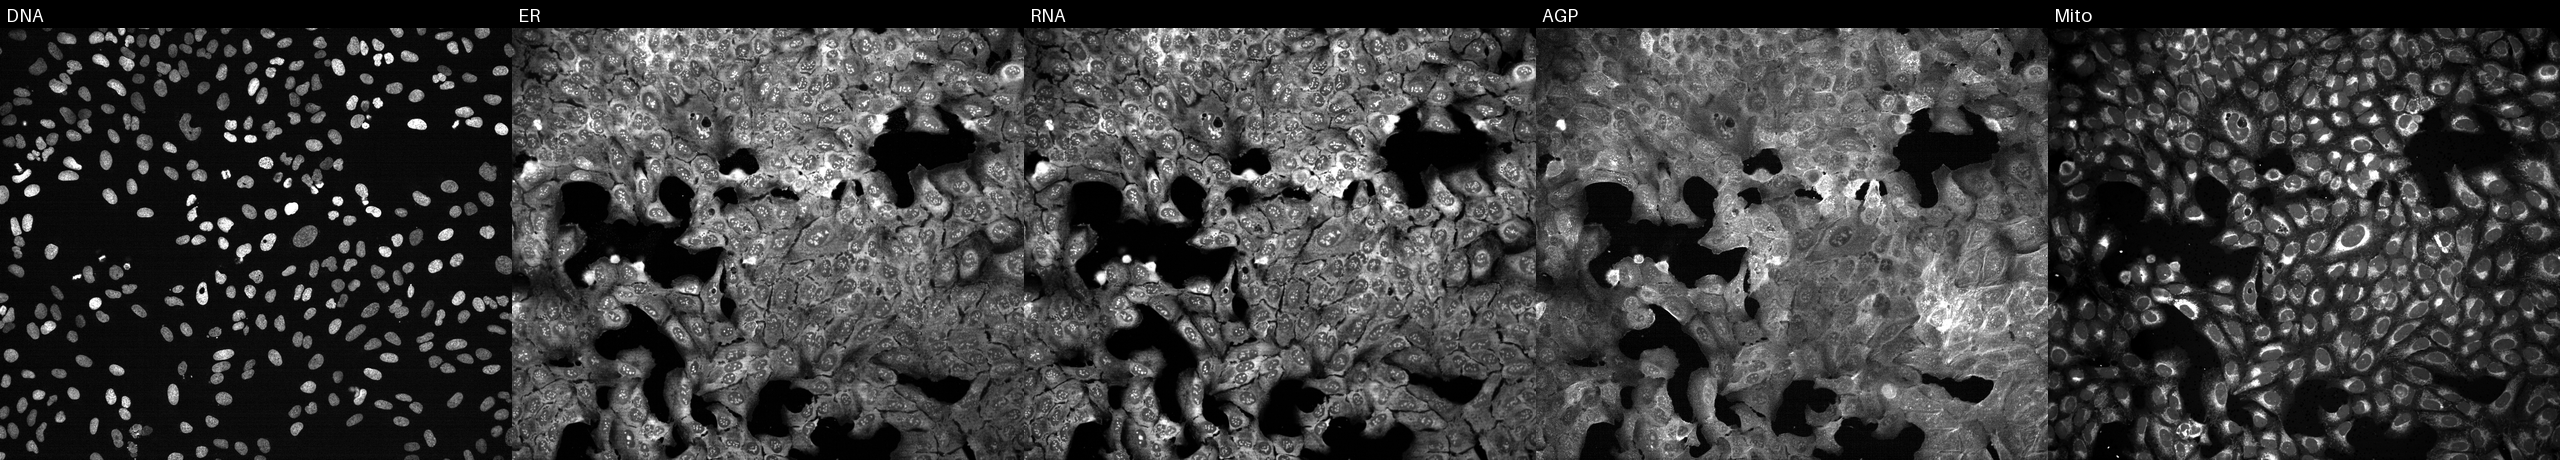
High-content fluorescence microscopy (Cell Painting). Cell line: U2OS. Perturbation: CRISPR-edited to disrupt ASGR1 (JUMP id JCP2022_800639). From left to right: DNA (nuclei); ER (endoplasmic reticulum); RNA (nucleoli and cytoplasmic RNA); AGP (actin cytoskeleton, Golgi, and plasma membrane); Mito (mitochondria).